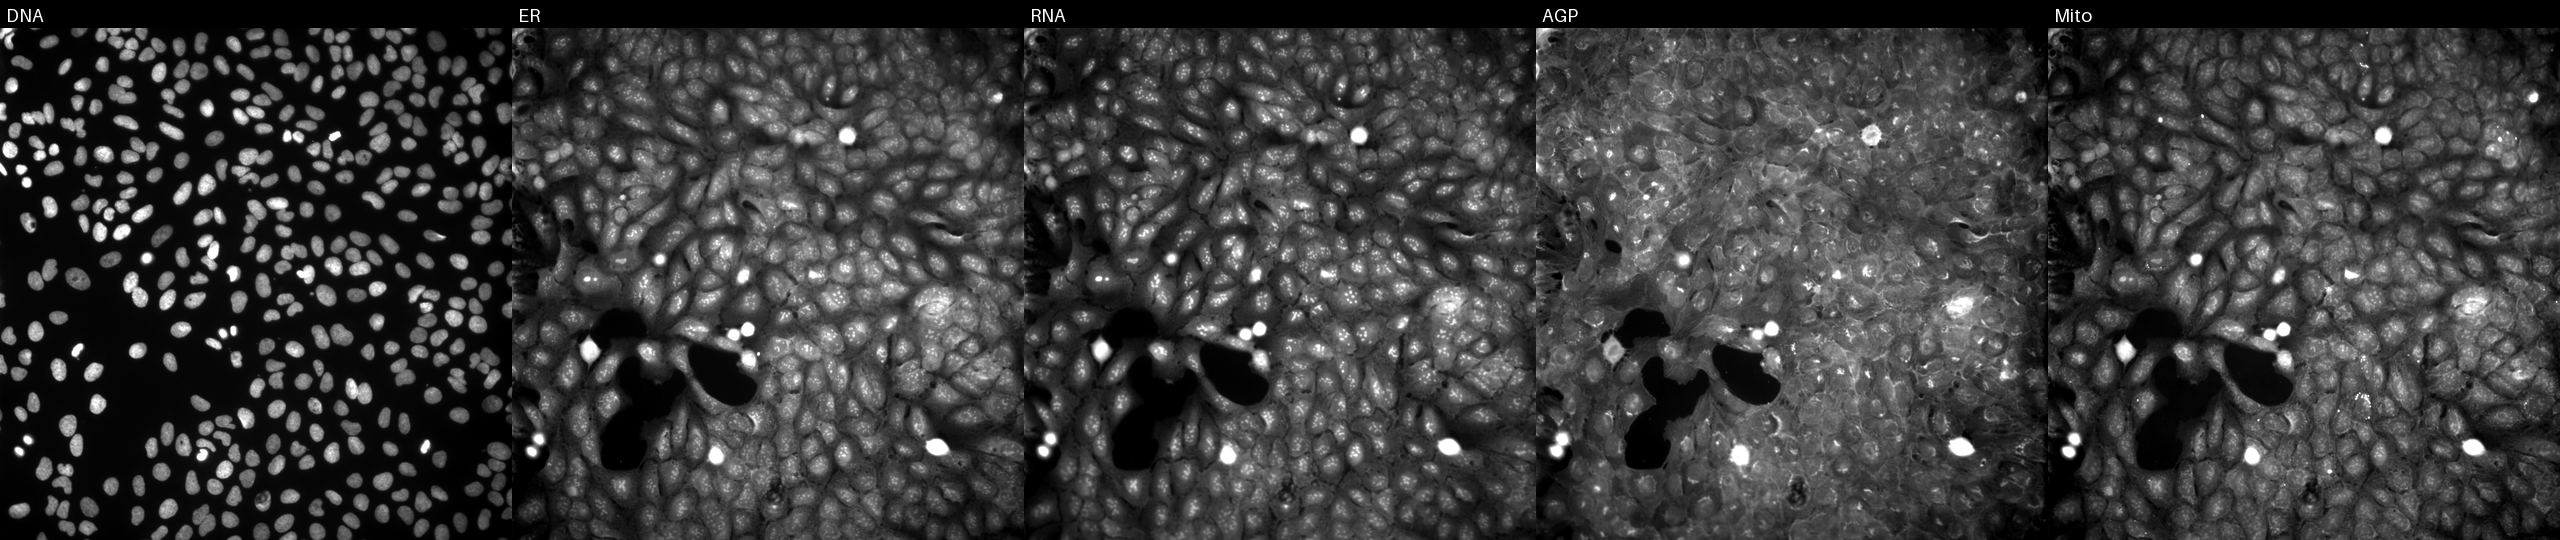
High-content fluorescence microscopy (Cell Painting). Cell line: U2OS. Perturbation: perturbed with a small-molecule compound (JUMP id JCP2022_043995). Channels (left→right): Hoechst 33342, concanavalin A, SYTO 14, phalloidin and WGA, MitoTracker.